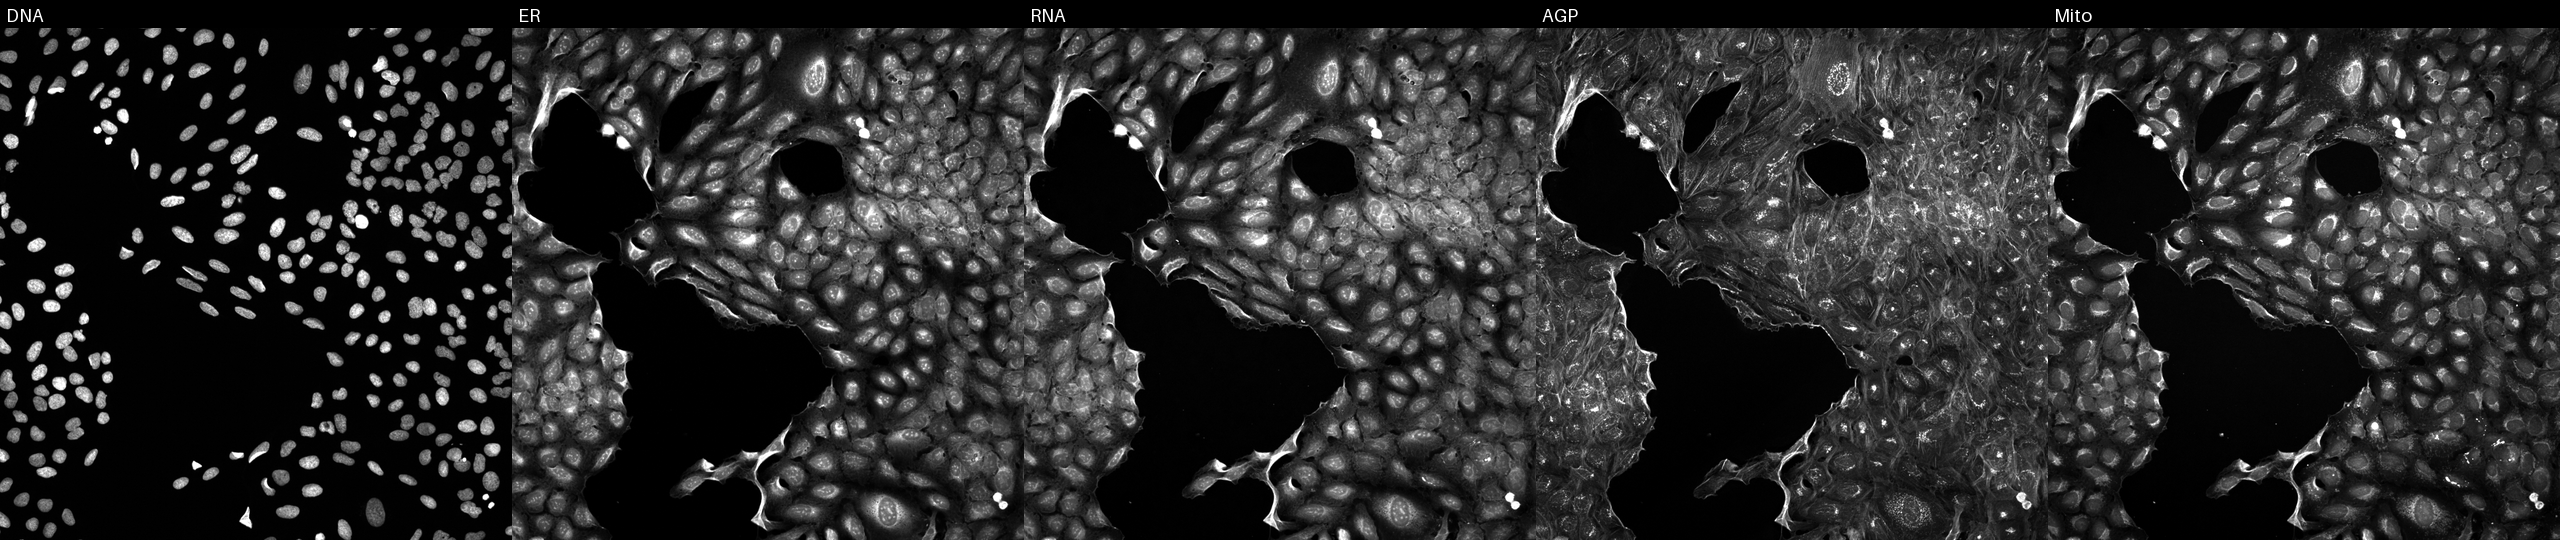
U2OS cells, Cell Painting assay, exposed to a small-molecule compound (InChIKey ZXCXWTFANXRDTI-UHFFFAOYSA-N) (JUMP id JCP2022_116236). Channels (left→right): DNA (nuclei); ER (endoplasmic reticulum); RNA (nucleoli and cytoplasmic RNA); AGP (actin cytoskeleton, Golgi, and plasma membrane); Mito (mitochondria). Each panel is percentile-stretched 16-bit fluorescence.